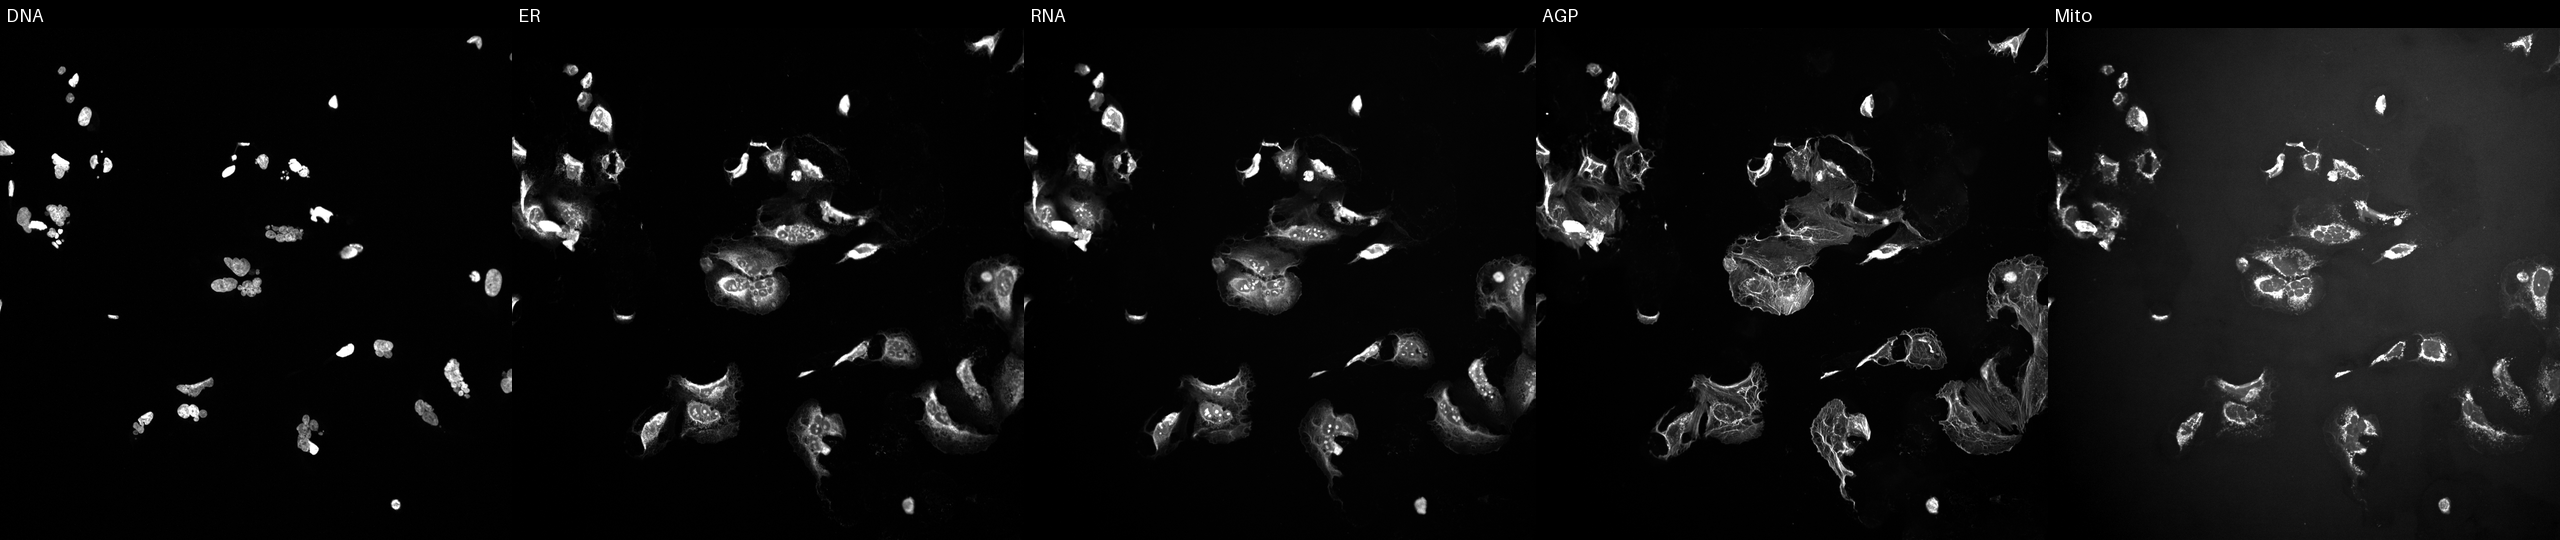
Channels (left→right): Hoechst 33342, concanavalin A, SYTO 14, phalloidin and WGA, MitoTracker. U2OS osteosarcoma cells perturbed with a small-molecule compound. Cell Painting assay, JUMP-CP dataset.